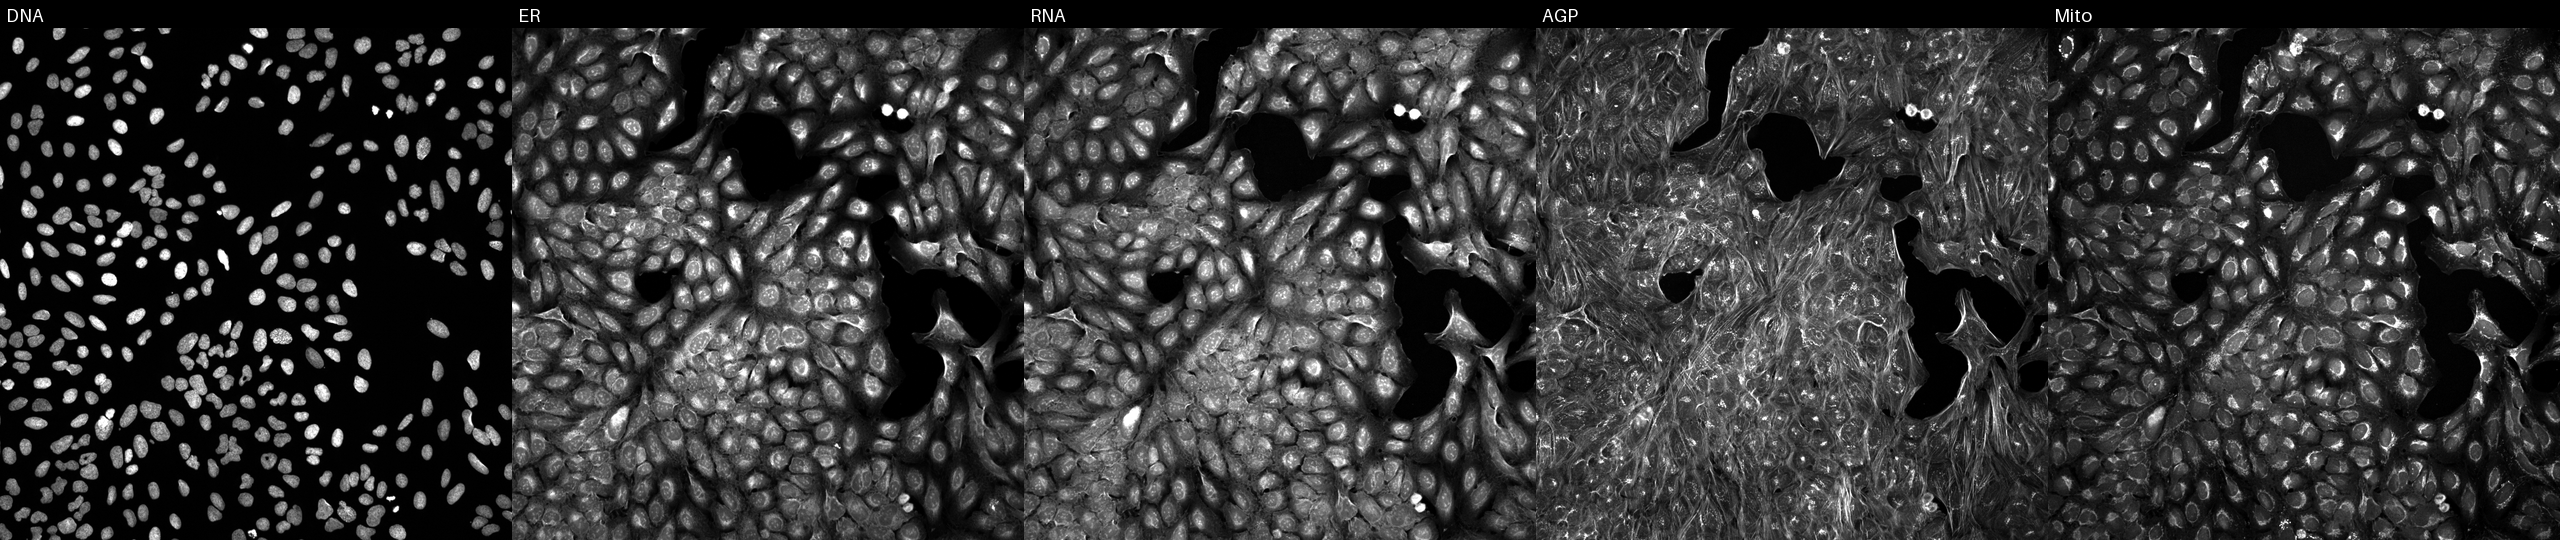
JUMP Cell Painting — TARGET2 plate. U2OS cells treated with DMSO vehicle only (negative control). The five panels, left to right, show DNA, ER, RNA, AGP, and Mito.